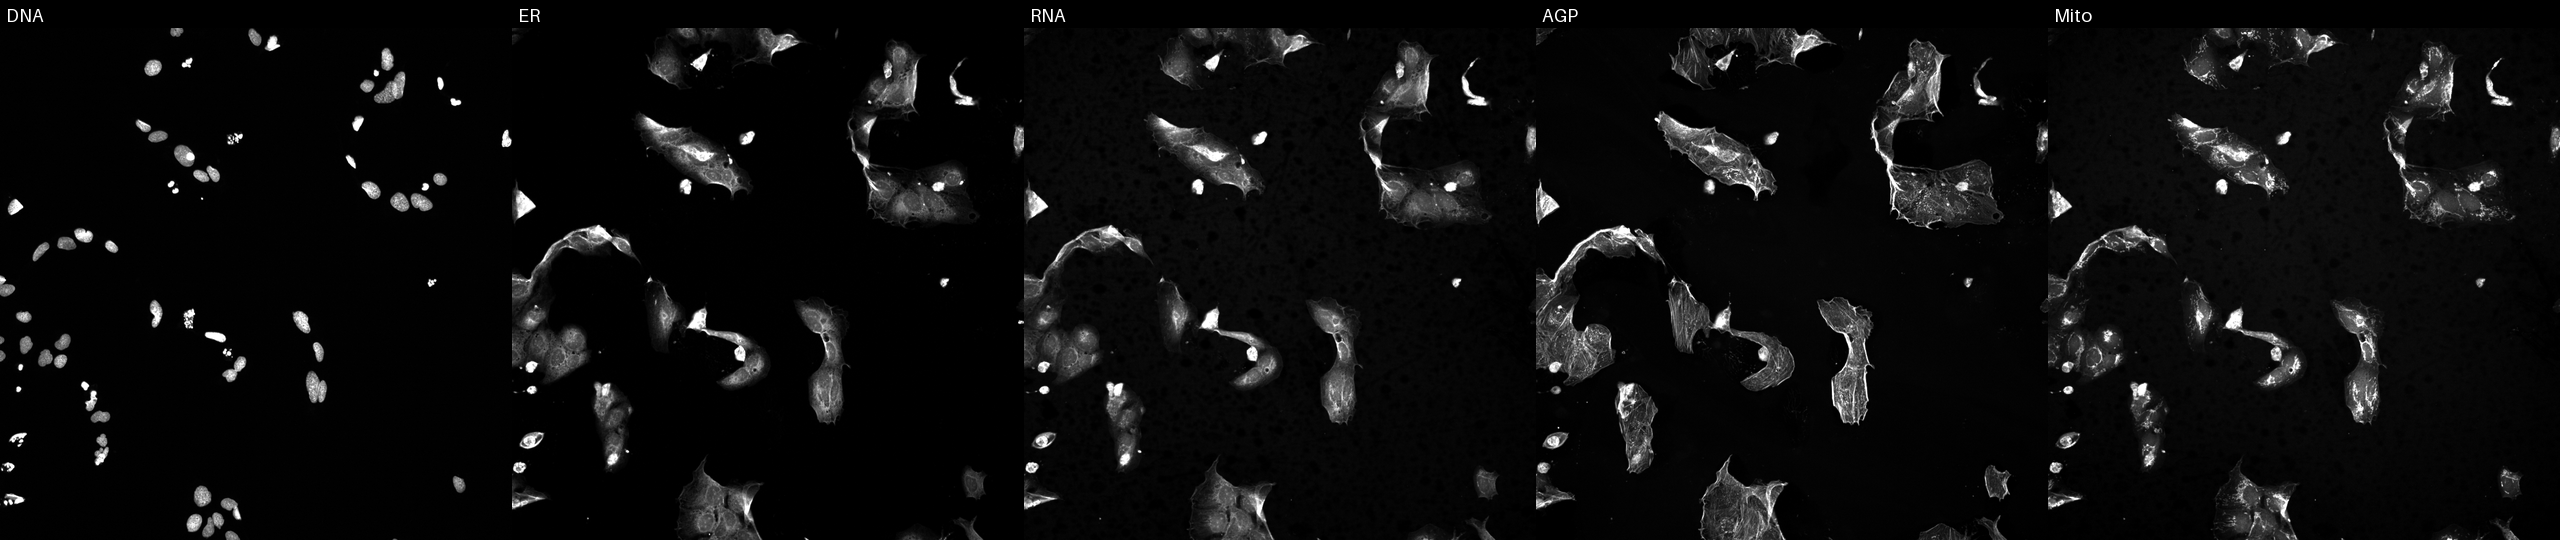
High-content fluorescence microscopy (Cell Painting). Cell line: U2OS. Perturbation: exposed to a small-molecule compound (InChIKey RVAQIUULWULRNW-UHFFFAOYSA-N) [SMILES: CC(C)c1cc(-c2n[nH]c(=O)n2-c2ccc3c(ccn3C)c2)c(O)cc1O]. Channels (left→right): Hoechst 33342, concanavalin A, SYTO 14, phalloidin and WGA, MitoTracker. Source 5, plate ACPJUM012, well D13.